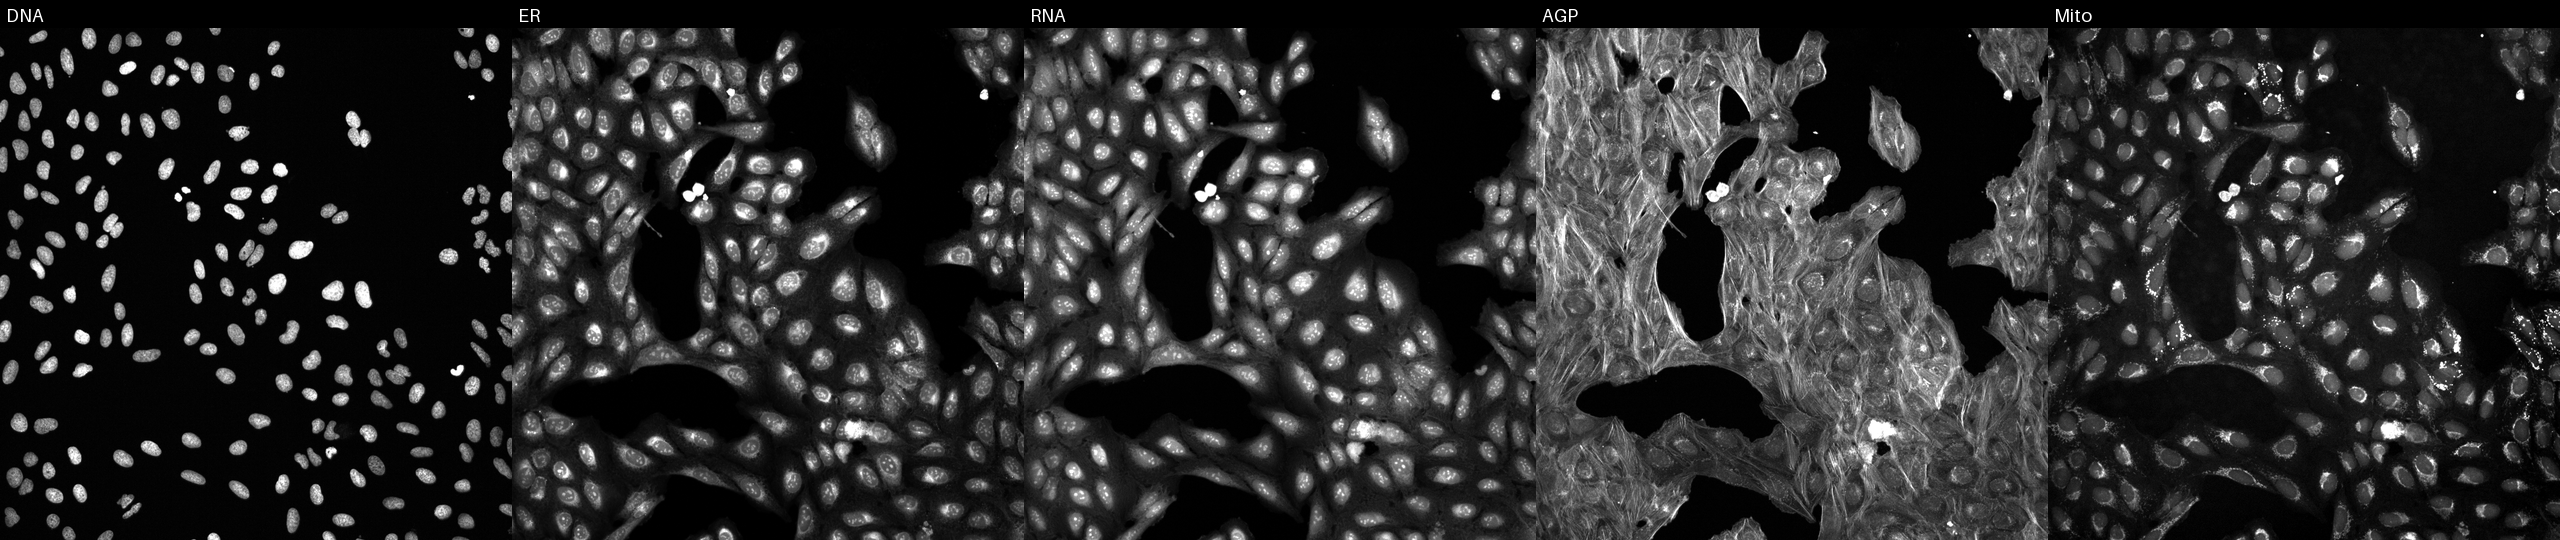
This image strip shows the five Cell Painting channels for a single field of U2OS cells perturbed with a small-molecule compound (InChIKey FBSSJVLZBYOHHI-UHFFFAOYSA-N) [SMILES: CCCCOc1cccc(CNC(=O)c2scnc2C)c1] (JUMP id JCP2022_019616). The five panels, left to right, show DNA, ER, RNA, AGP, and Mito.